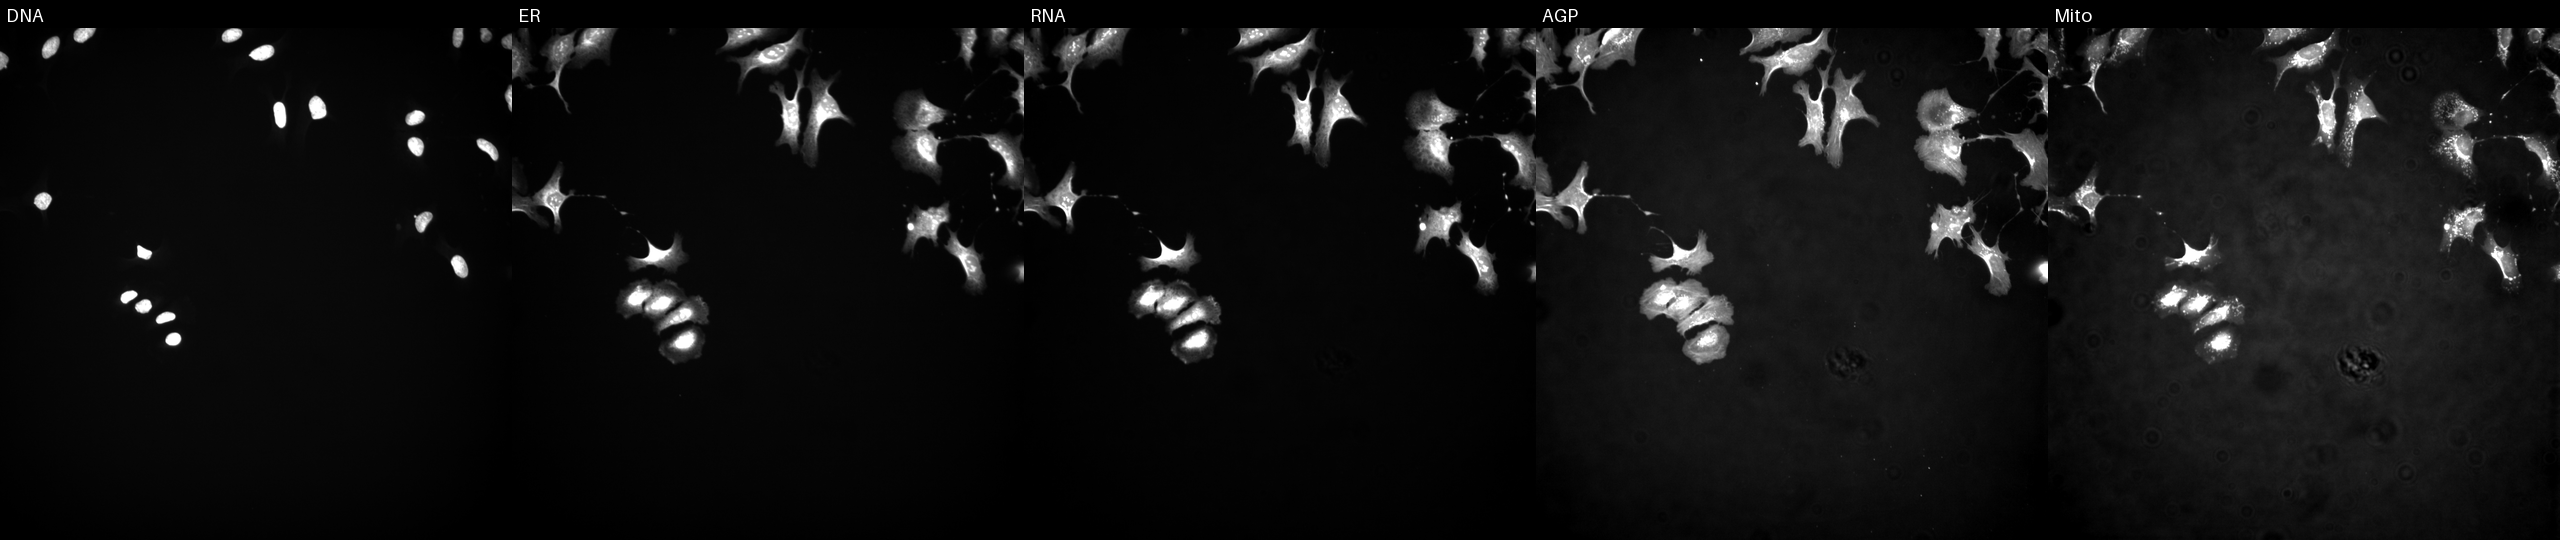
JUMP Cell Painting — ORF plate. U2OS cells with CDK19 overexpressed (ORF). Panels show, left to right, DNA, ER, RNA, AGP, and Mito. Source 4, plate BR00123945, well G16.